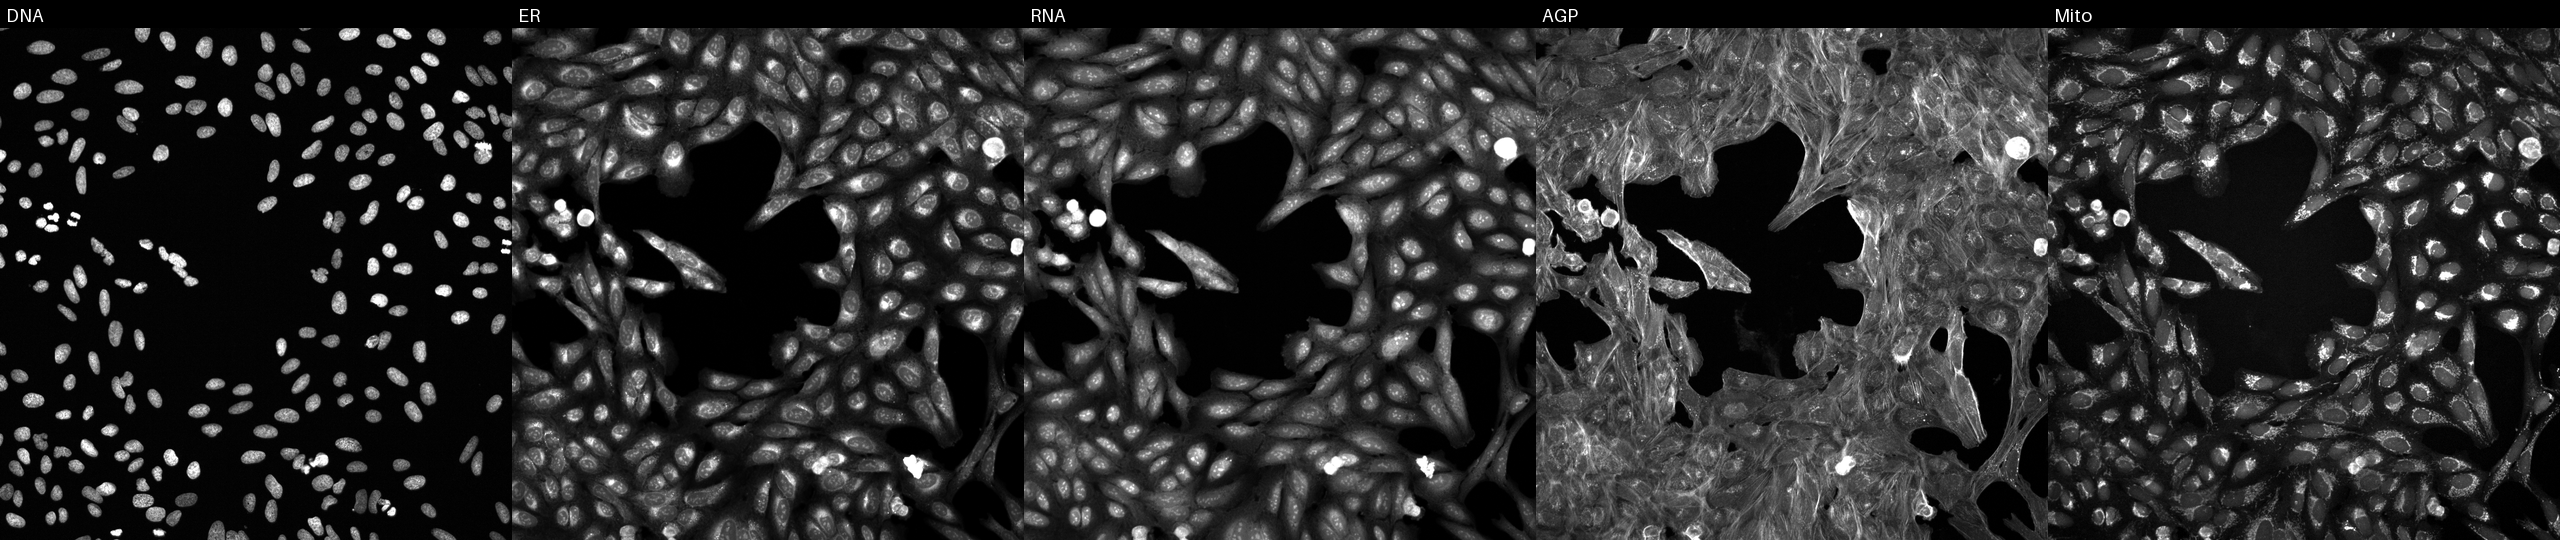
JUMP Cell Painting — TARGET2 plate. U2OS cells treated with a small-molecule compound (InChIKey NUIKTBLZSPQGCP-UHFFFAOYSA-N). Panels show, left to right, DNA (nuclei); ER (endoplasmic reticulum); RNA (nucleoli and cytoplasmic RNA); AGP (actin cytoskeleton, Golgi, and plasma membrane); Mito (mitochondria). Source 6, plate 110000293093, well A21.